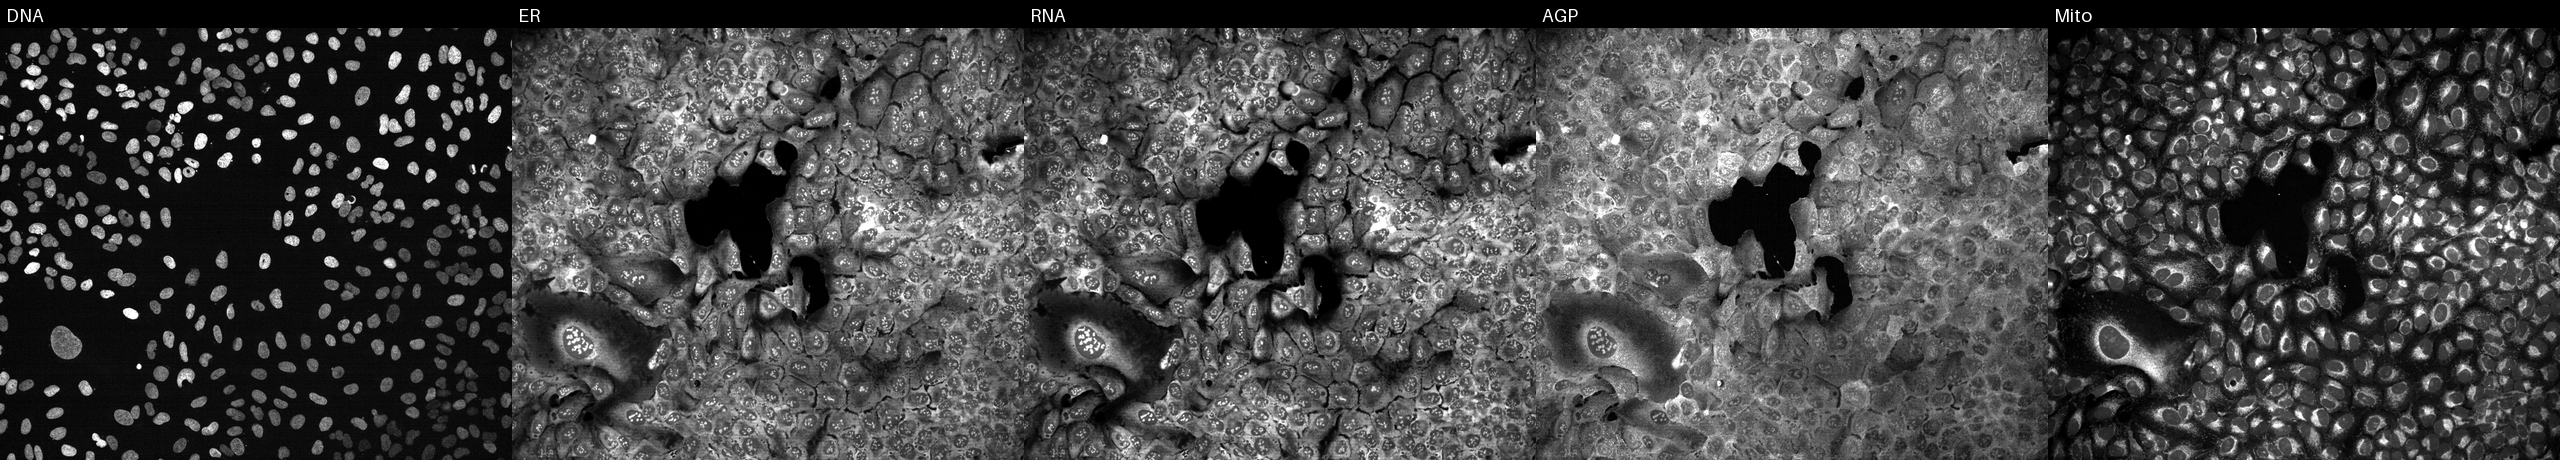
Five-channel Cell Painting image of U2OS cells CRISPR-edited to disrupt GALC (JUMP id JCP2022_802579). From left to right: Hoechst 33342, concanavalin A, SYTO 14, phalloidin and WGA, MitoTracker. Source 13, plate CP-CC9-R3-02, well N17.